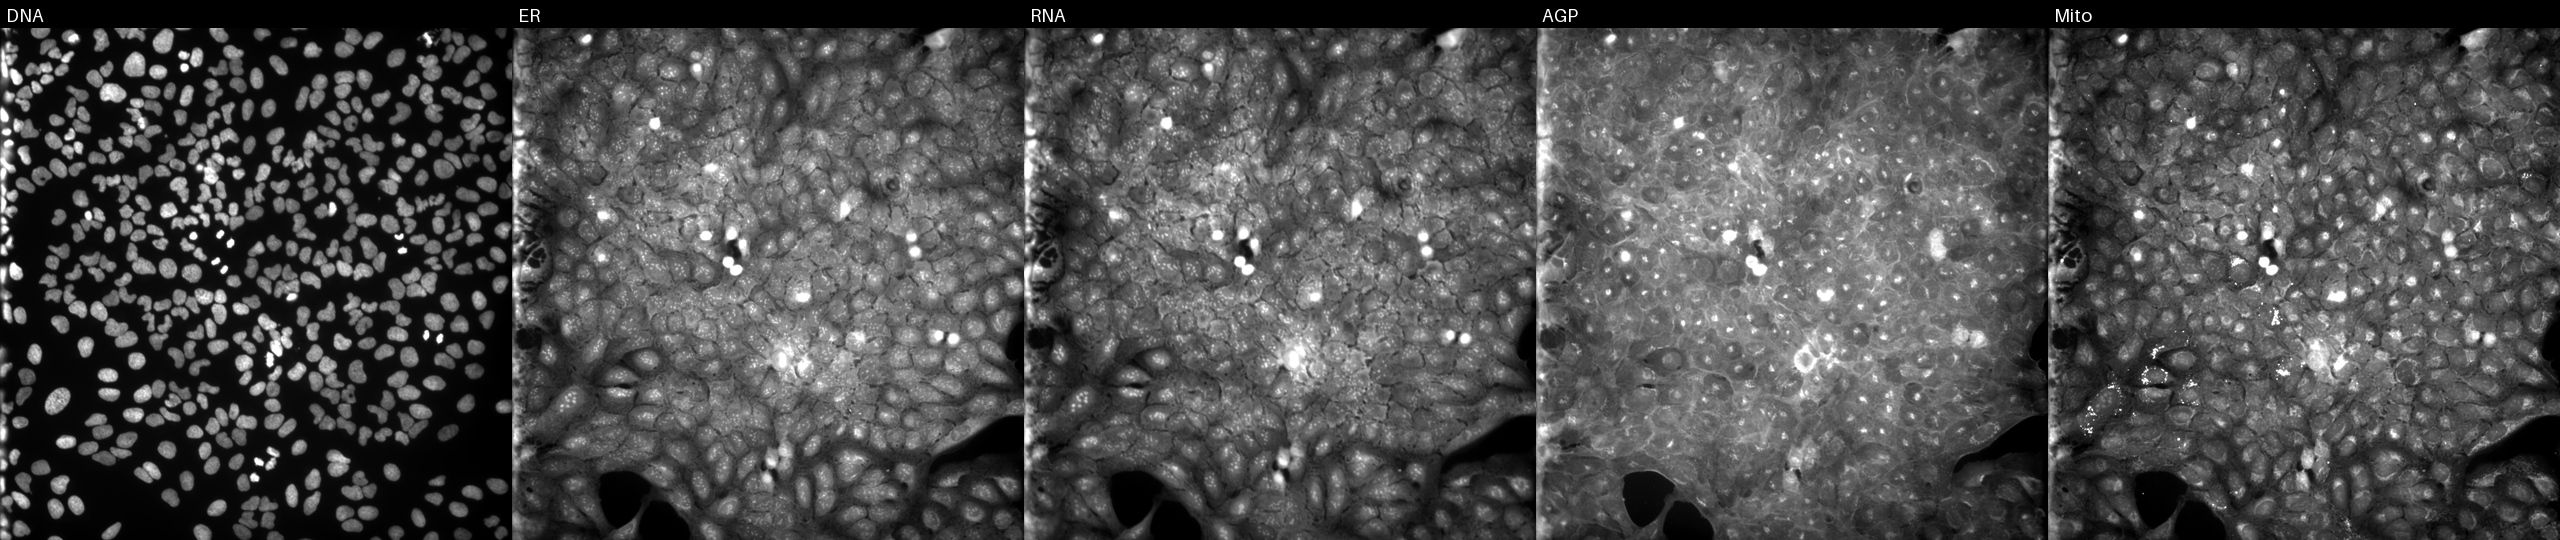
Channels (left→right): DNA (nuclei); ER (endoplasmic reticulum); RNA (nucleoli and cytoplasmic RNA); AGP (actin cytoskeleton, Golgi, and plasma membrane); Mito (mitochondria). U2OS osteosarcoma cells exposed to a small-molecule compound (InChIKey ILIOLFTVDZBWQL-UHFFFAOYSA-N) [SMILES: O=C(NCC1c2ccccc2CCN1C(=O)CN1CCOCC1)C1CCCCC1] (JUMP id JCP2022_035797). Cell Painting assay, JUMP-CP dataset. Source 9, plate GR00003381, well I17.